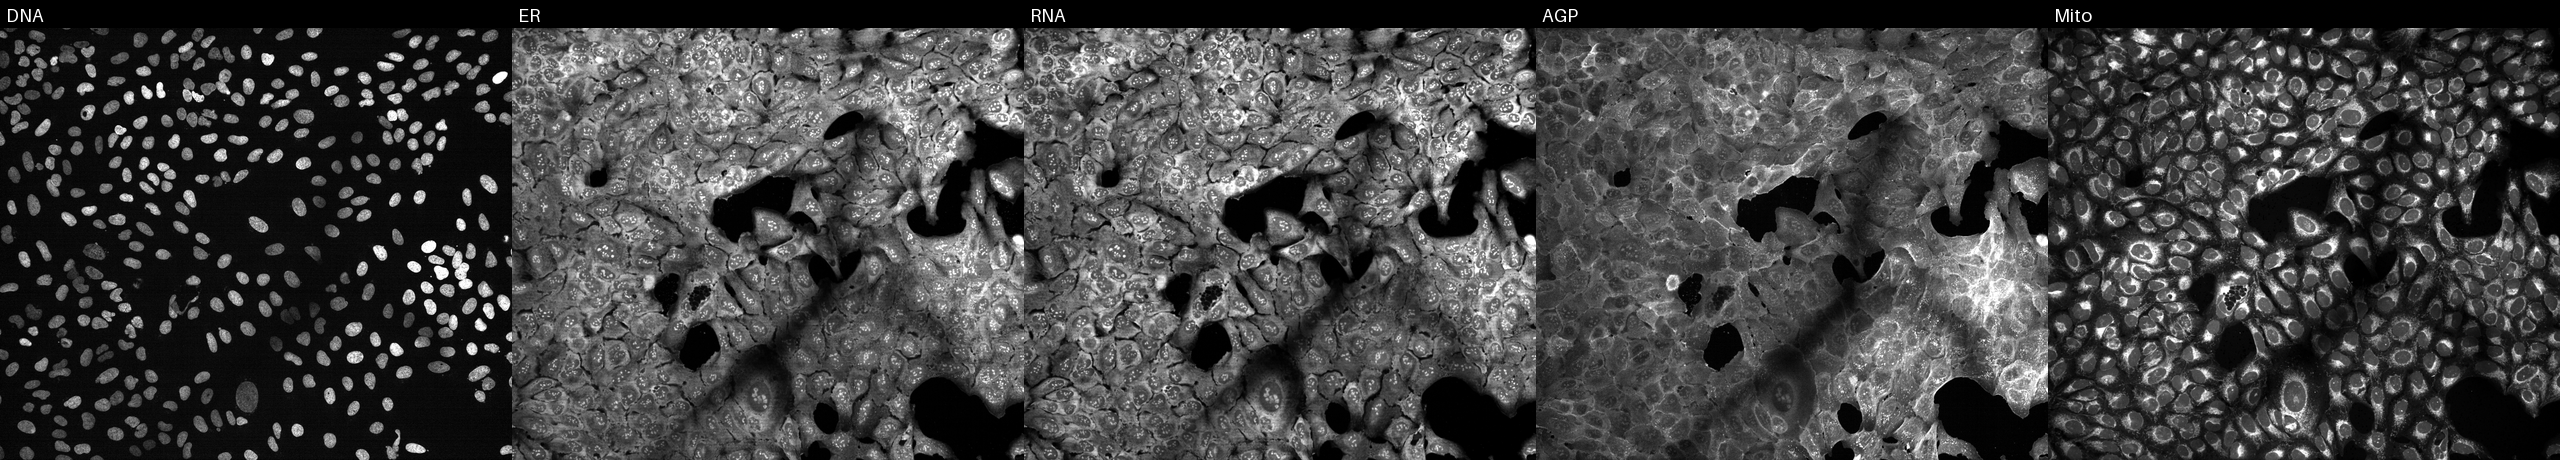
JUMP Cell Painting — CRISPR plate. U2OS cells with NR0B1 knocked out by CRISPR (JUMP id JCP2022_804676). Panels show, left to right, DNA (nuclei); ER (endoplasmic reticulum); RNA (nucleoli and cytoplasmic RNA); AGP (actin cytoskeleton, Golgi, and plasma membrane); Mito (mitochondria).